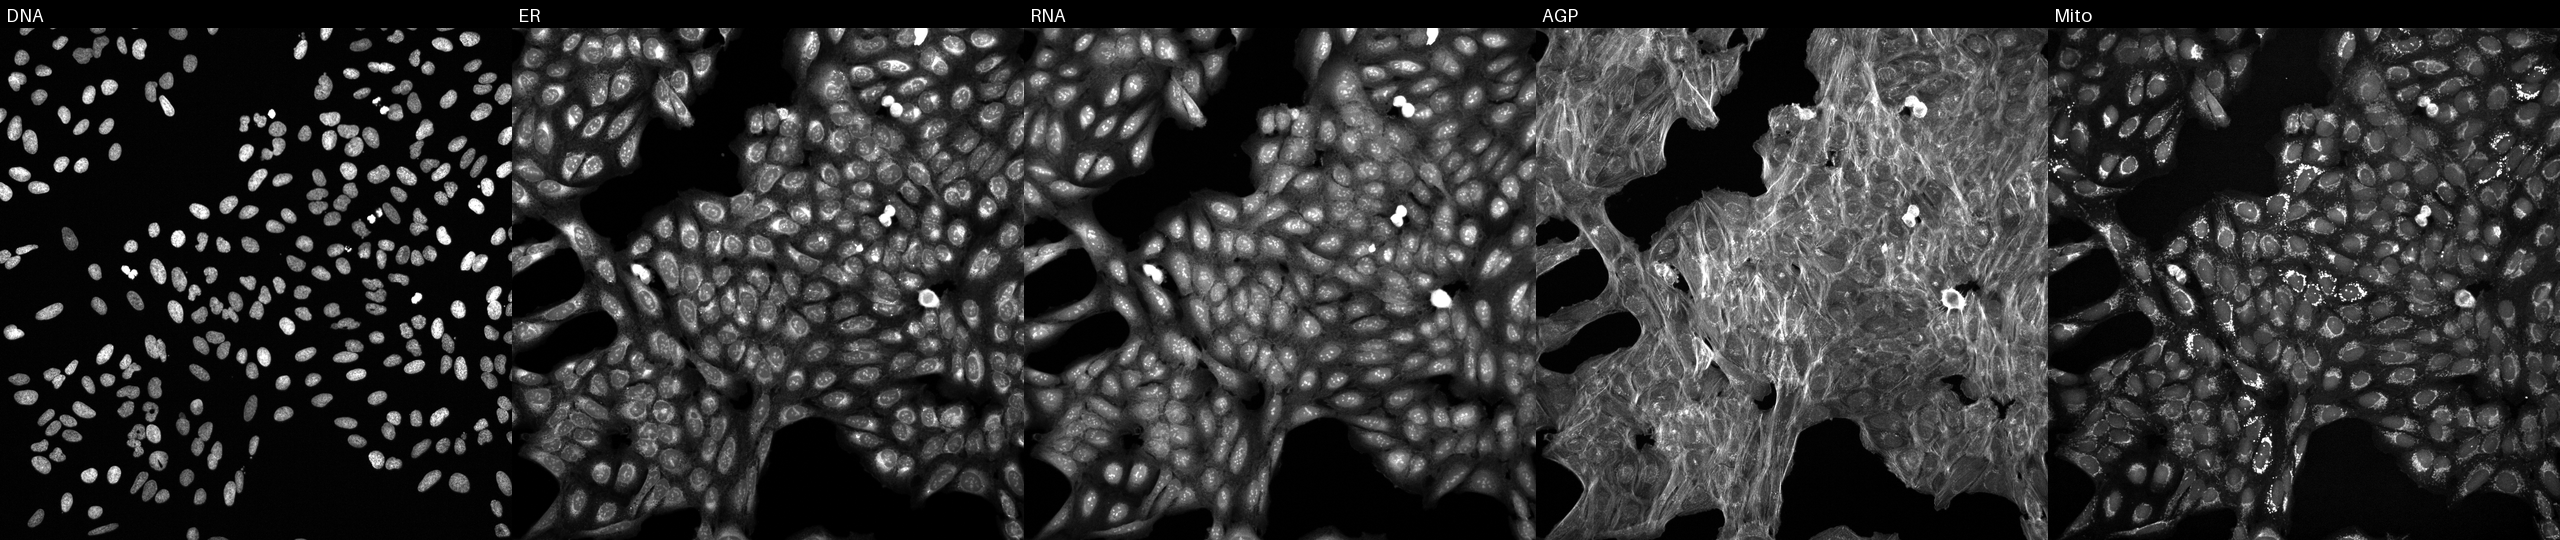
High-content fluorescence microscopy (Cell Painting). Cell line: U2OS. Perturbation: exposed to a small-molecule compound [SMILES: CC(c1ccccc1)N(Cc1nc(C(=O)NC2CC2)co1)Cc1ccc(Cl)cc1Cl]. From left to right: DNA, ER, RNA, AGP, and Mito.